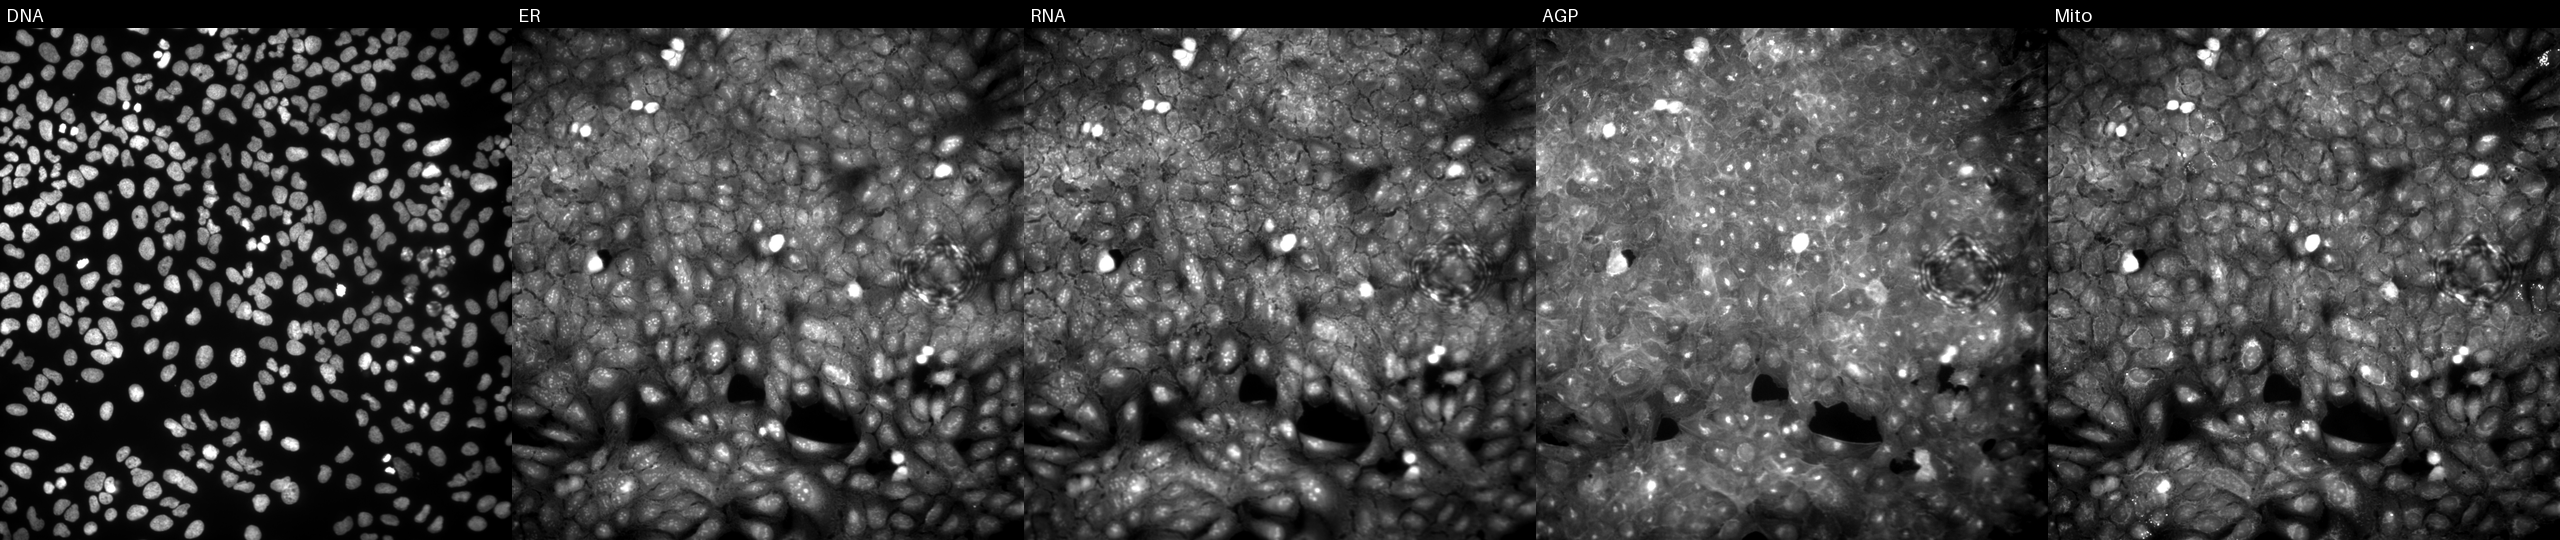
This image strip shows the five Cell Painting channels for a single field of U2OS cells perturbed with a small-molecule compound (InChIKey BHWBHFOCUIYOJA-UHFFFAOYSA-N) [SMILES: CCc1ccc(C(=O)C23CN4CN(CN(C4)C2)C3)cc1] (JUMP id JCP2022_006476). Panels show, left to right, Hoechst 33342, concanavalin A, SYTO 14, phalloidin and WGA, MitoTracker.